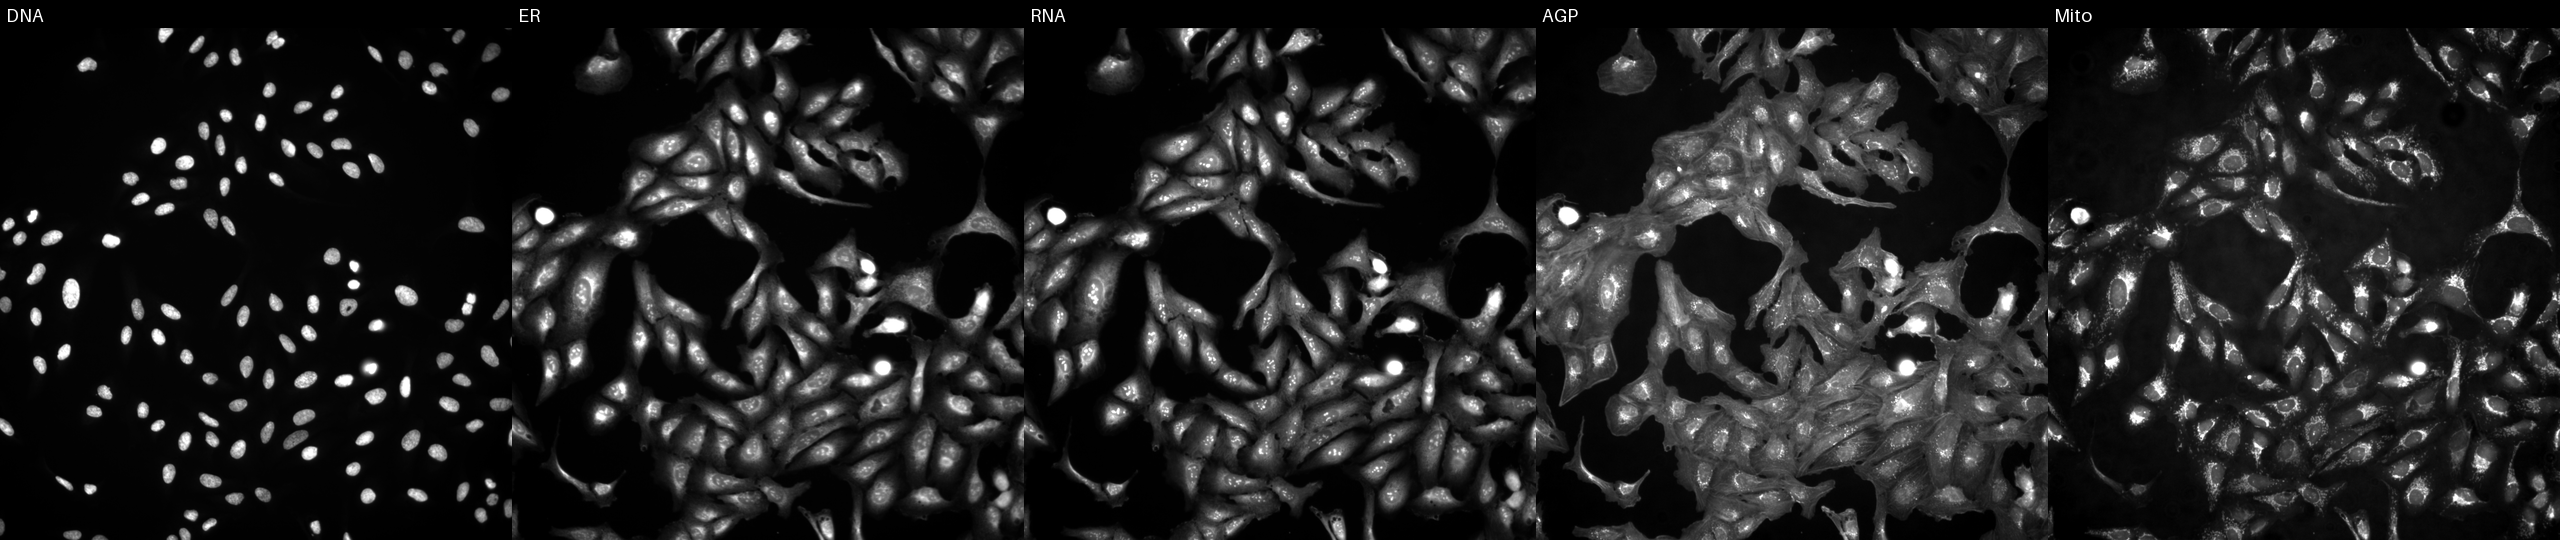
High-content fluorescence microscopy (Cell Painting). Cell line: U2OS. Perturbation: untreated (empty-well control) (JUMP id JCP2022_999999). Channels (left→right): DNA, ER, RNA, AGP, and Mito.